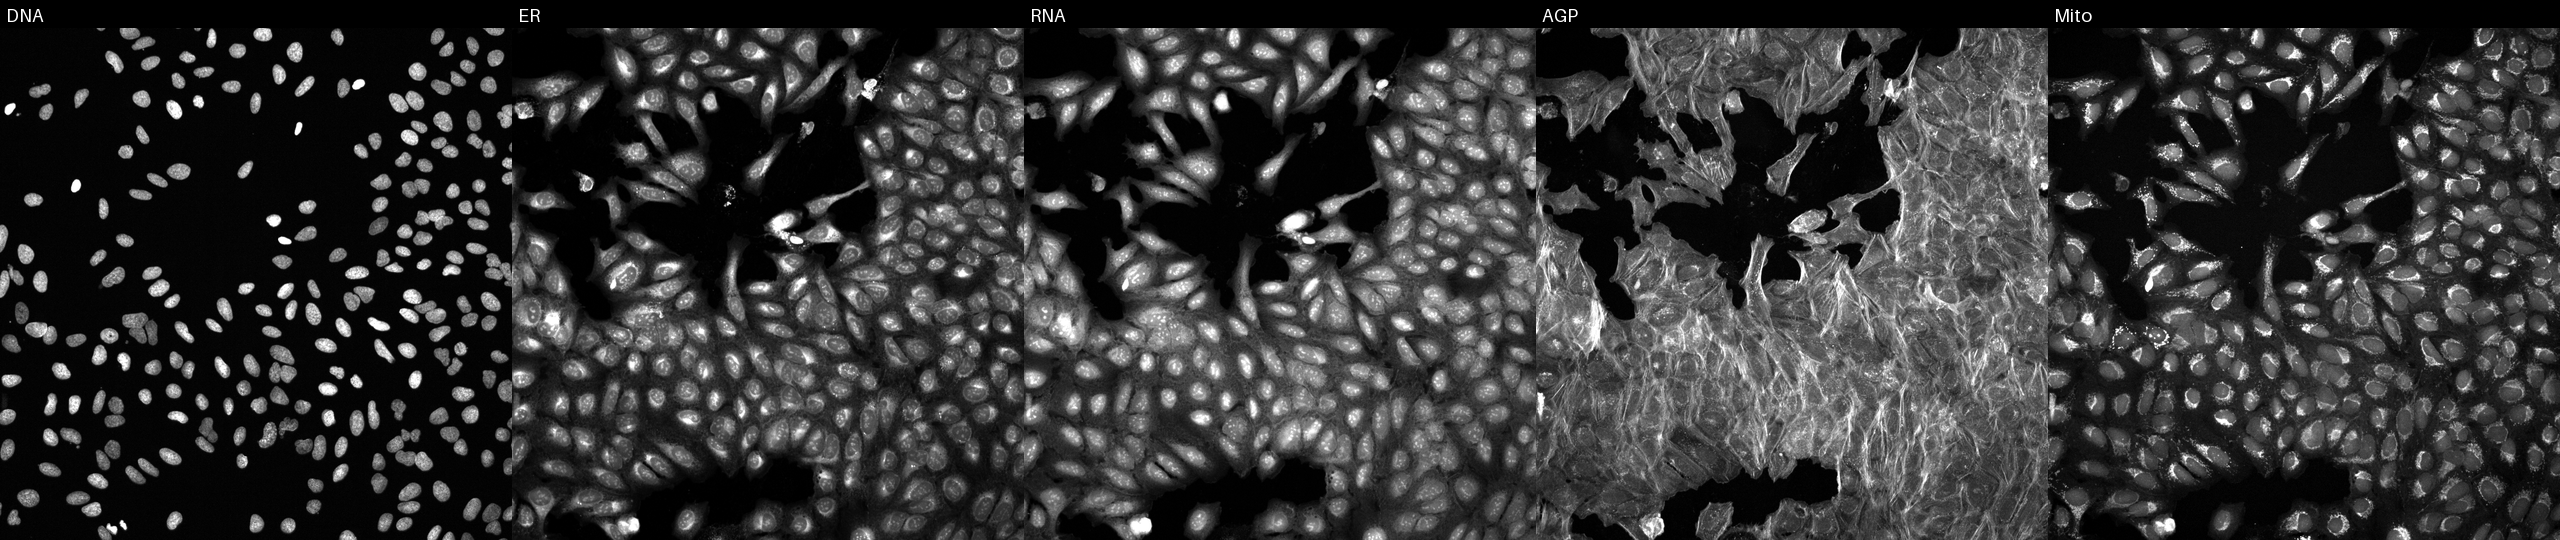
This image strip shows the five Cell Painting channels for a single field of U2OS cells exposed to DMSO alone as a negative control. From left to right: Hoechst 33342, concanavalin A, SYTO 14, phalloidin and WGA, MitoTracker. Source 6, plate 110000294901, well H09.